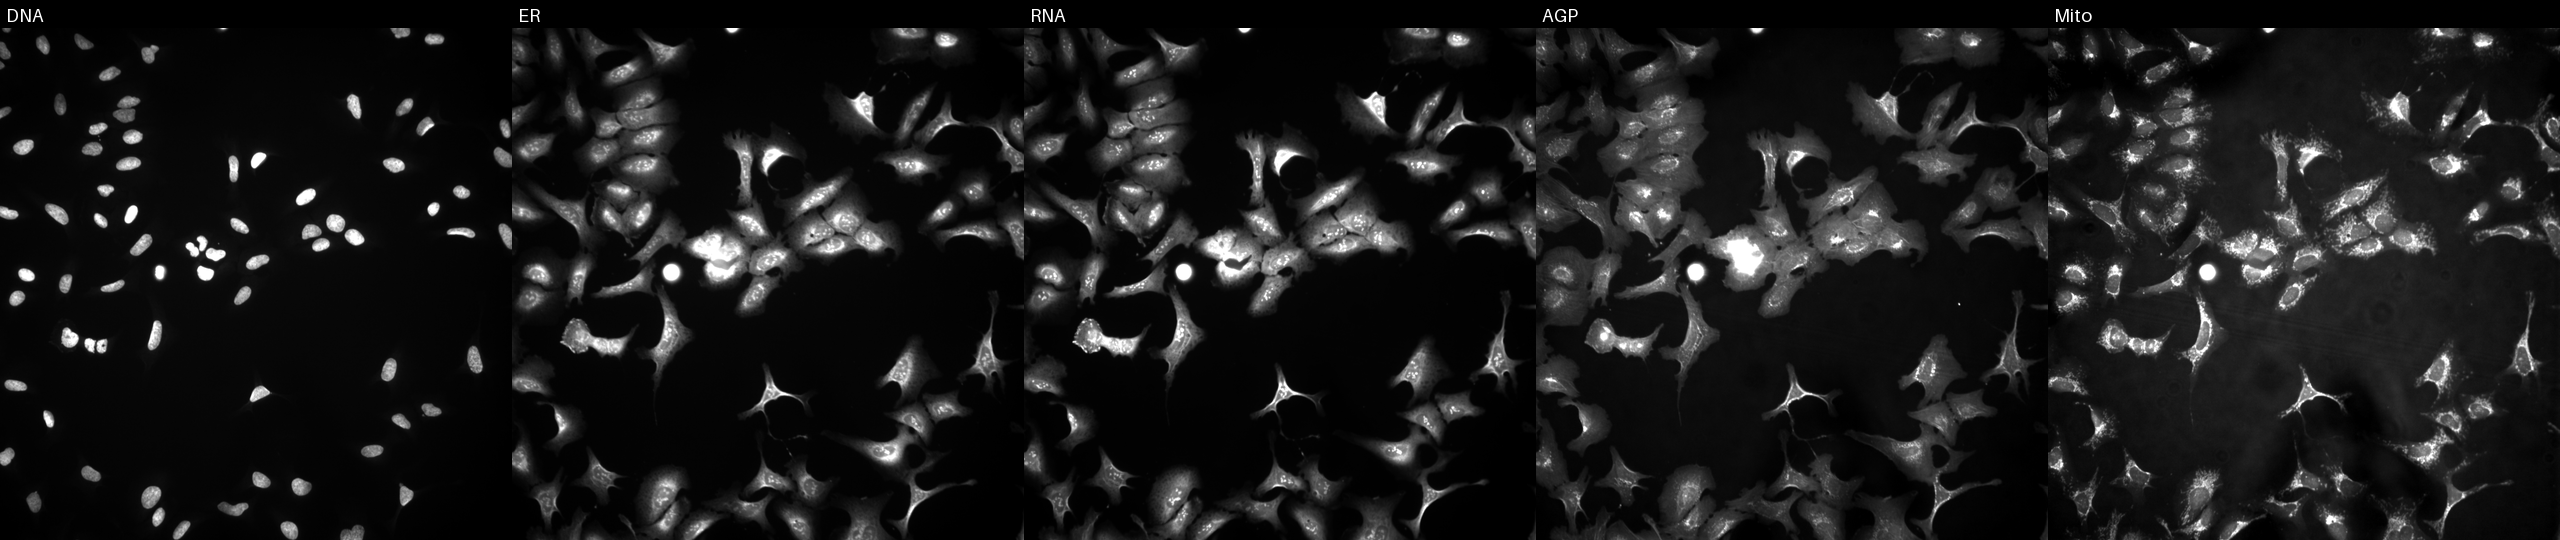
High-content fluorescence microscopy (Cell Painting). Cell line: U2OS. Perturbation: with LNX1 overexpressed (ORF) (JUMP id JCP2022_909762). Panels show, left to right, Hoechst 33342, concanavalin A, SYTO 14, phalloidin and WGA, MitoTracker.